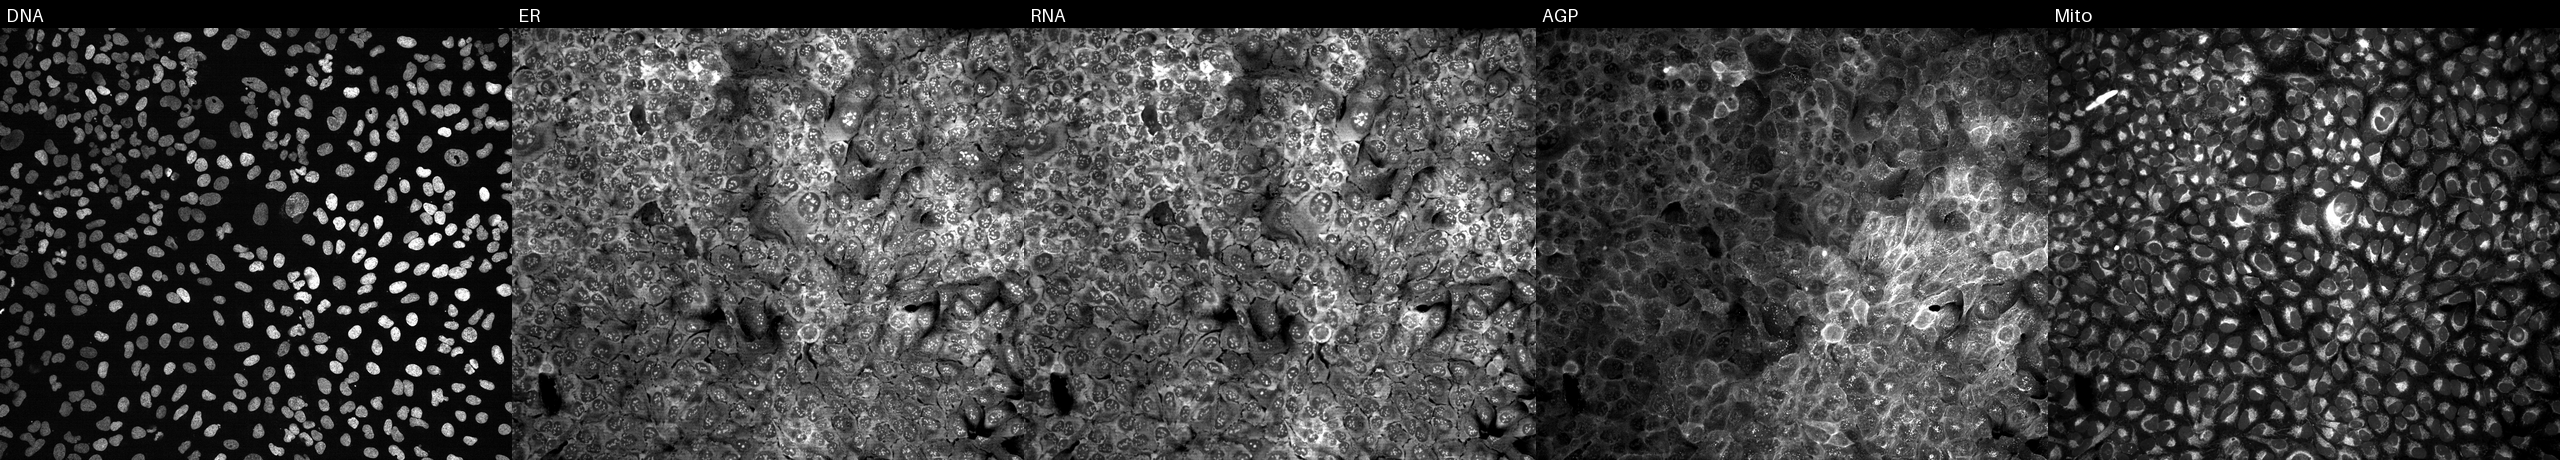
JUMP Cell Painting — CRISPR plate. U2OS cells with ZBTB45 knocked out by CRISPR. Panels show, left to right, DNA (nuclei); ER (endoplasmic reticulum); RNA (nucleoli and cytoplasmic RNA); AGP (actin cytoskeleton, Golgi, and plasma membrane); Mito (mitochondria).